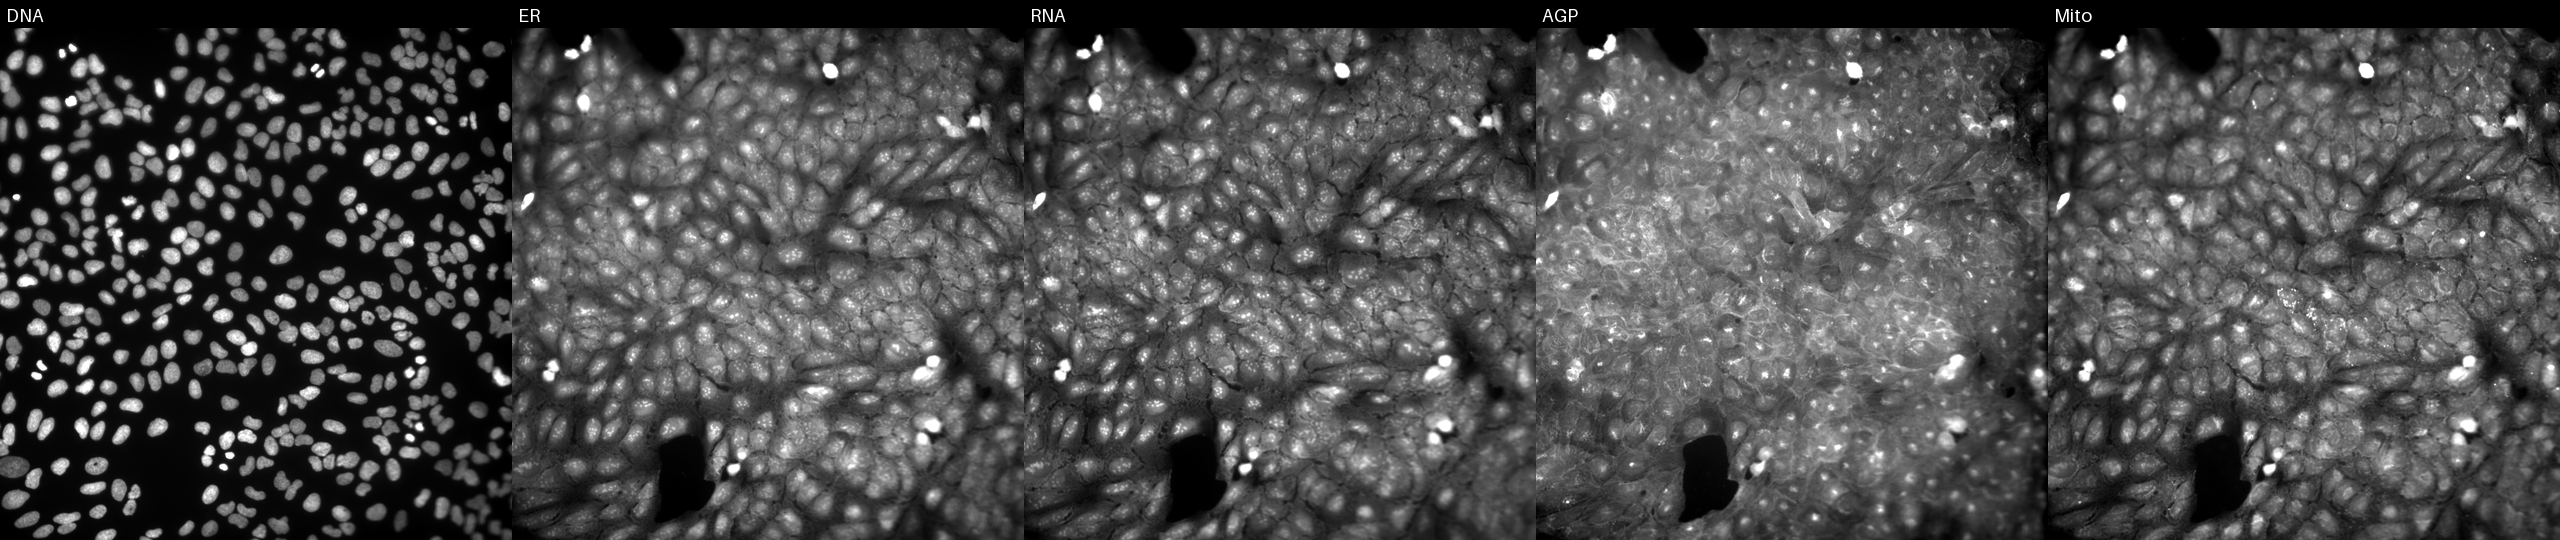
The five panels, left to right, show Hoechst 33342, concanavalin A, SYTO 14, phalloidin and WGA, MitoTracker. U2OS osteosarcoma cells treated with a small-molecule compound (JUMP id JCP2022_040647). Cell Painting assay, JUMP-CP dataset.